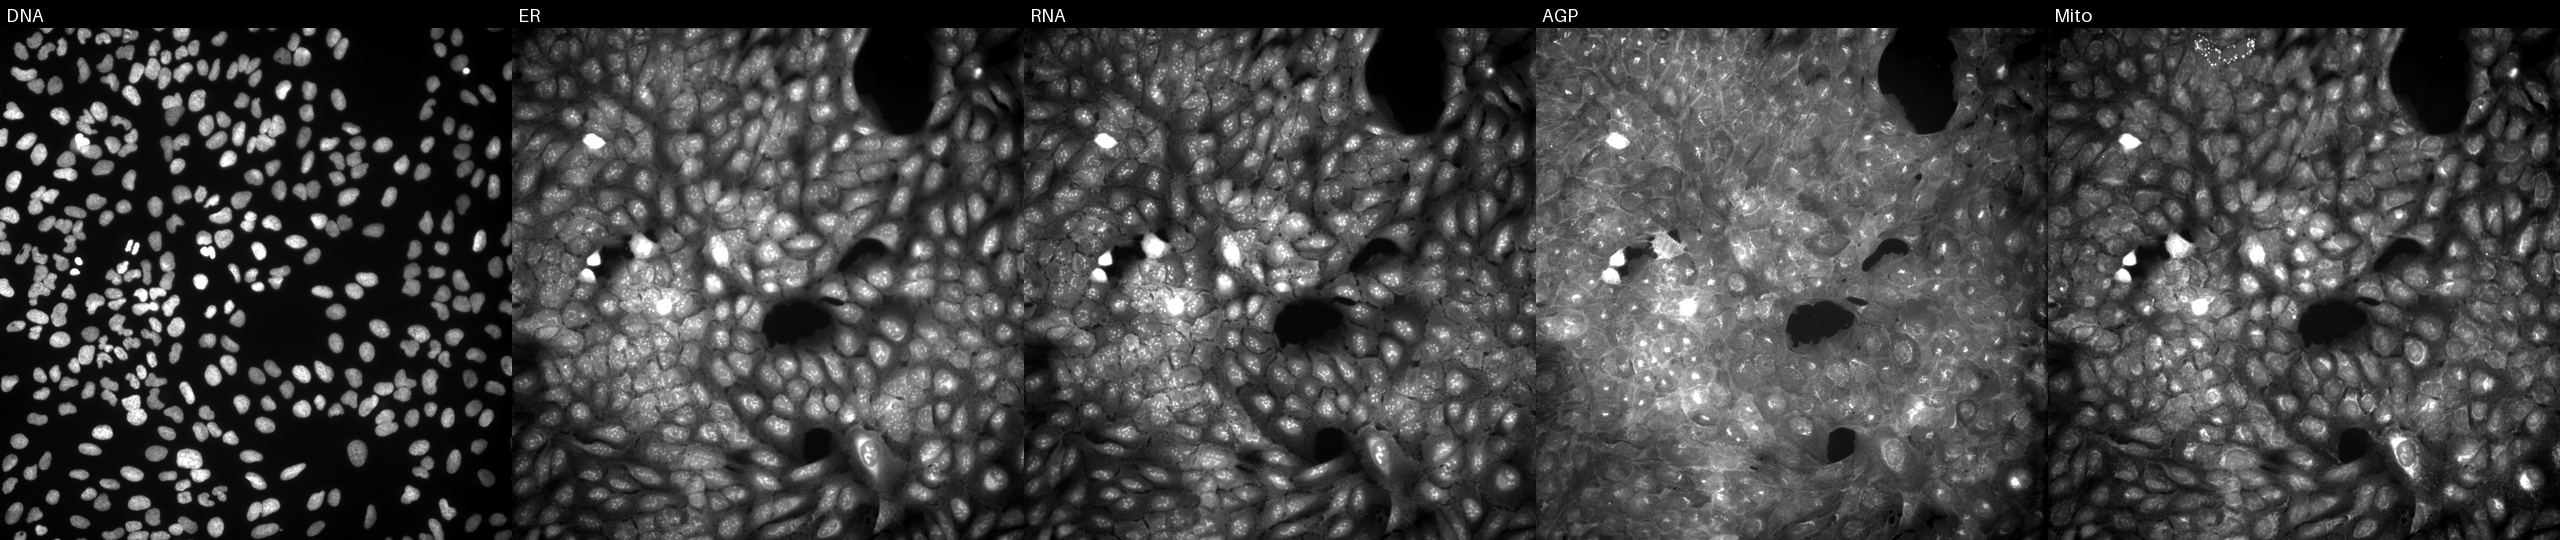
From left to right: Hoechst 33342, concanavalin A, SYTO 14, phalloidin and WGA, MitoTracker. U2OS osteosarcoma cells exposed to DMSO alone as a negative control. Cell Painting assay, JUMP-CP dataset.